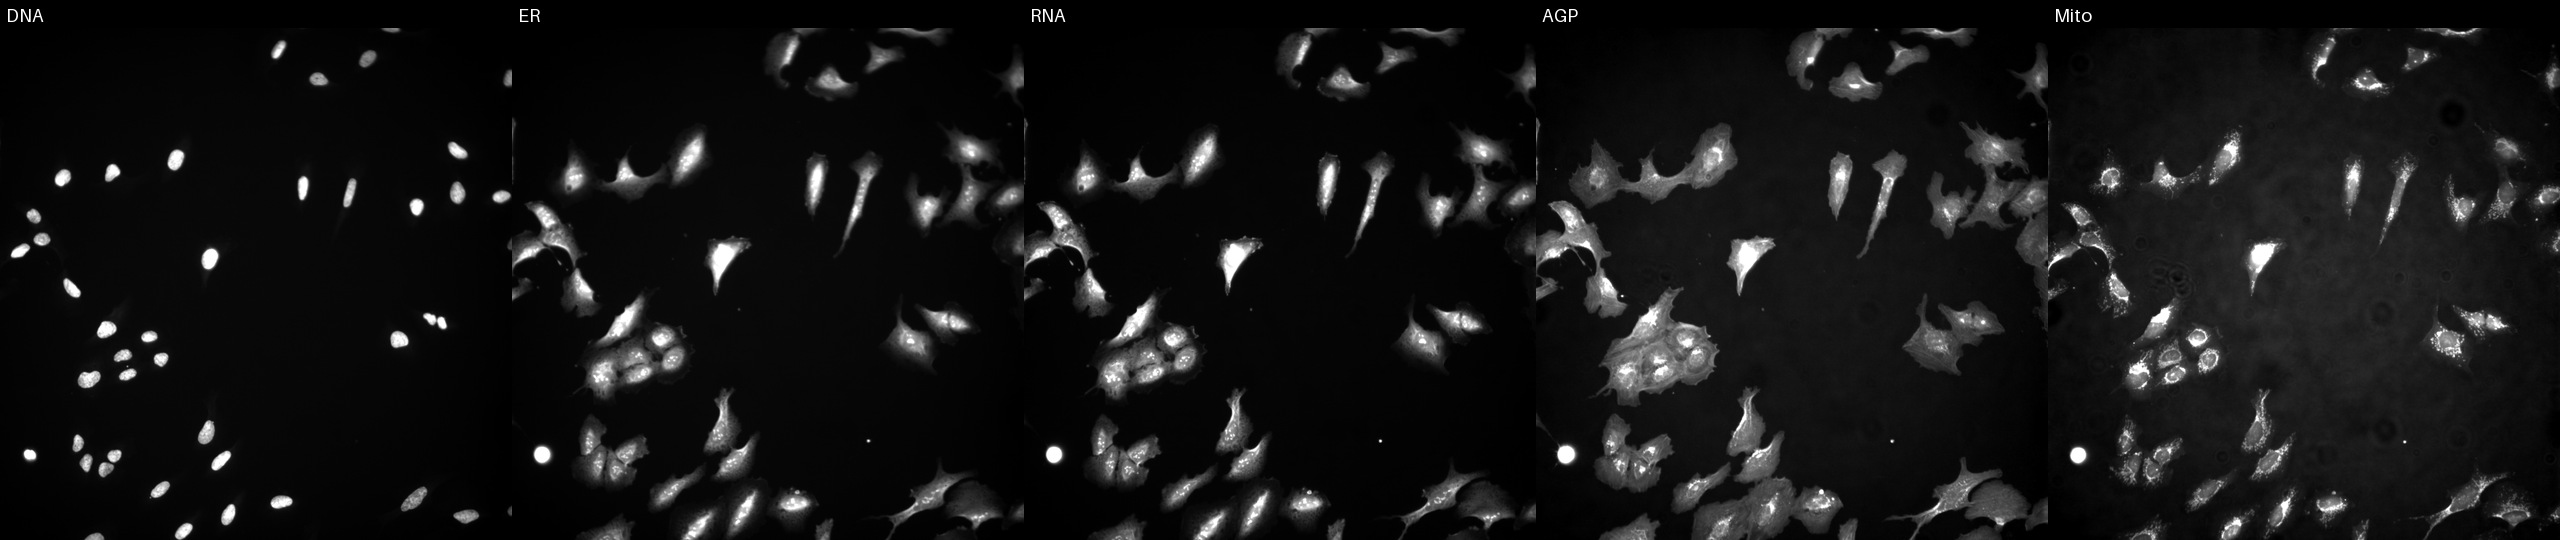
Five-channel Cell Painting image of U2OS cells transduced with an ORF construct for PRDM5. From left to right: Hoechst 33342, concanavalin A, SYTO 14, phalloidin and WGA, MitoTracker.